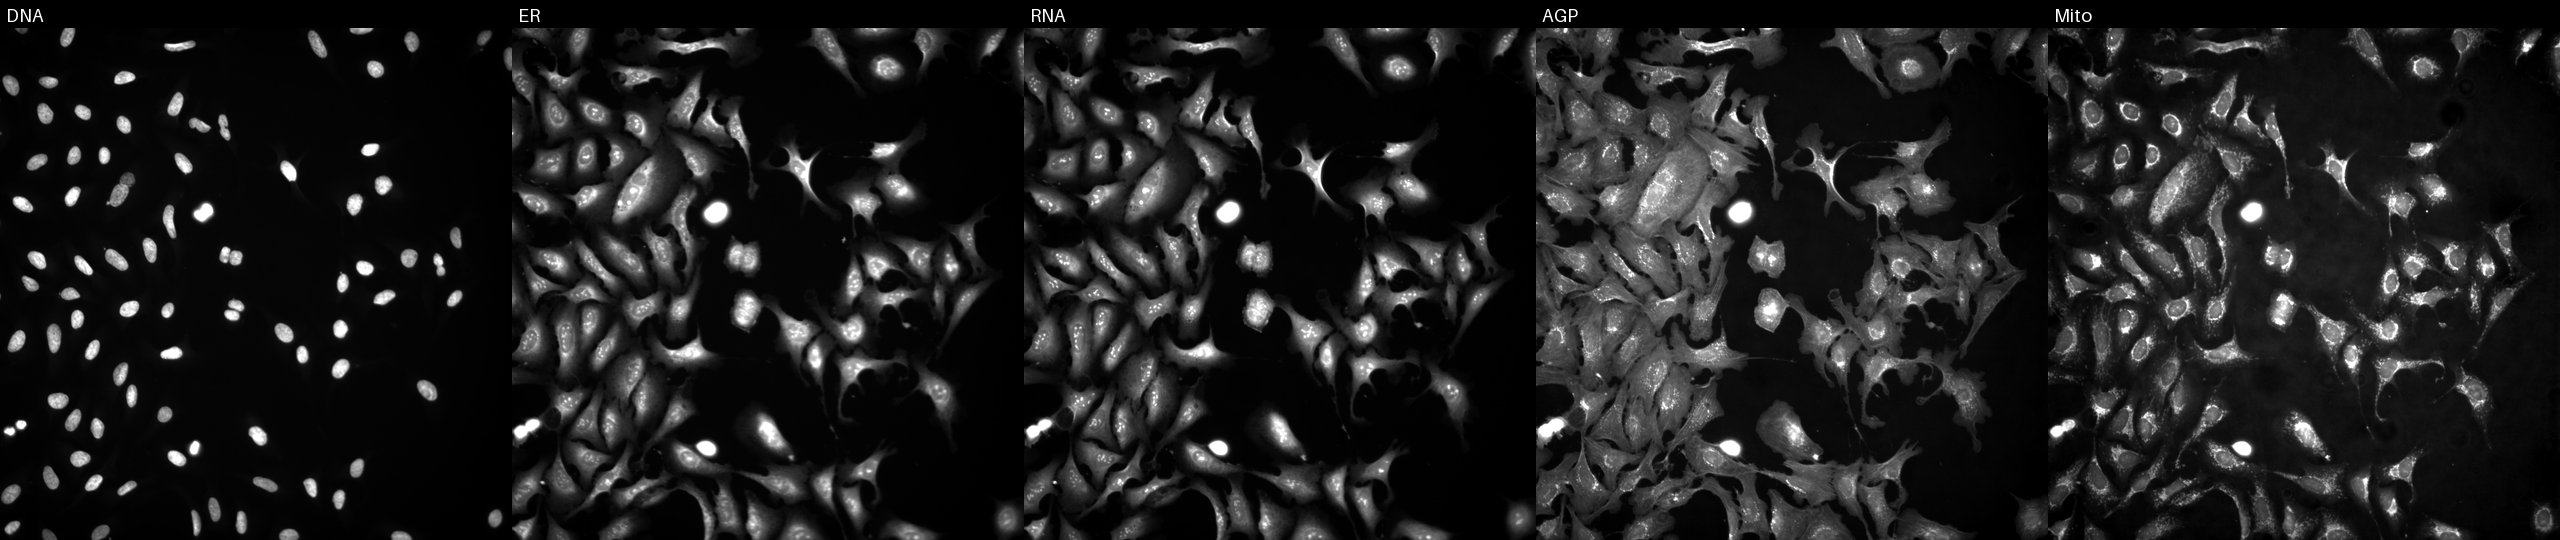
High-content fluorescence microscopy (Cell Painting). Cell line: U2OS. Perturbation: expressing BFP (ORF negative control). The five panels, left to right, show DNA (nuclei); ER (endoplasmic reticulum); RNA (nucleoli and cytoplasmic RNA); AGP (actin cytoskeleton, Golgi, and plasma membrane); Mito (mitochondria).